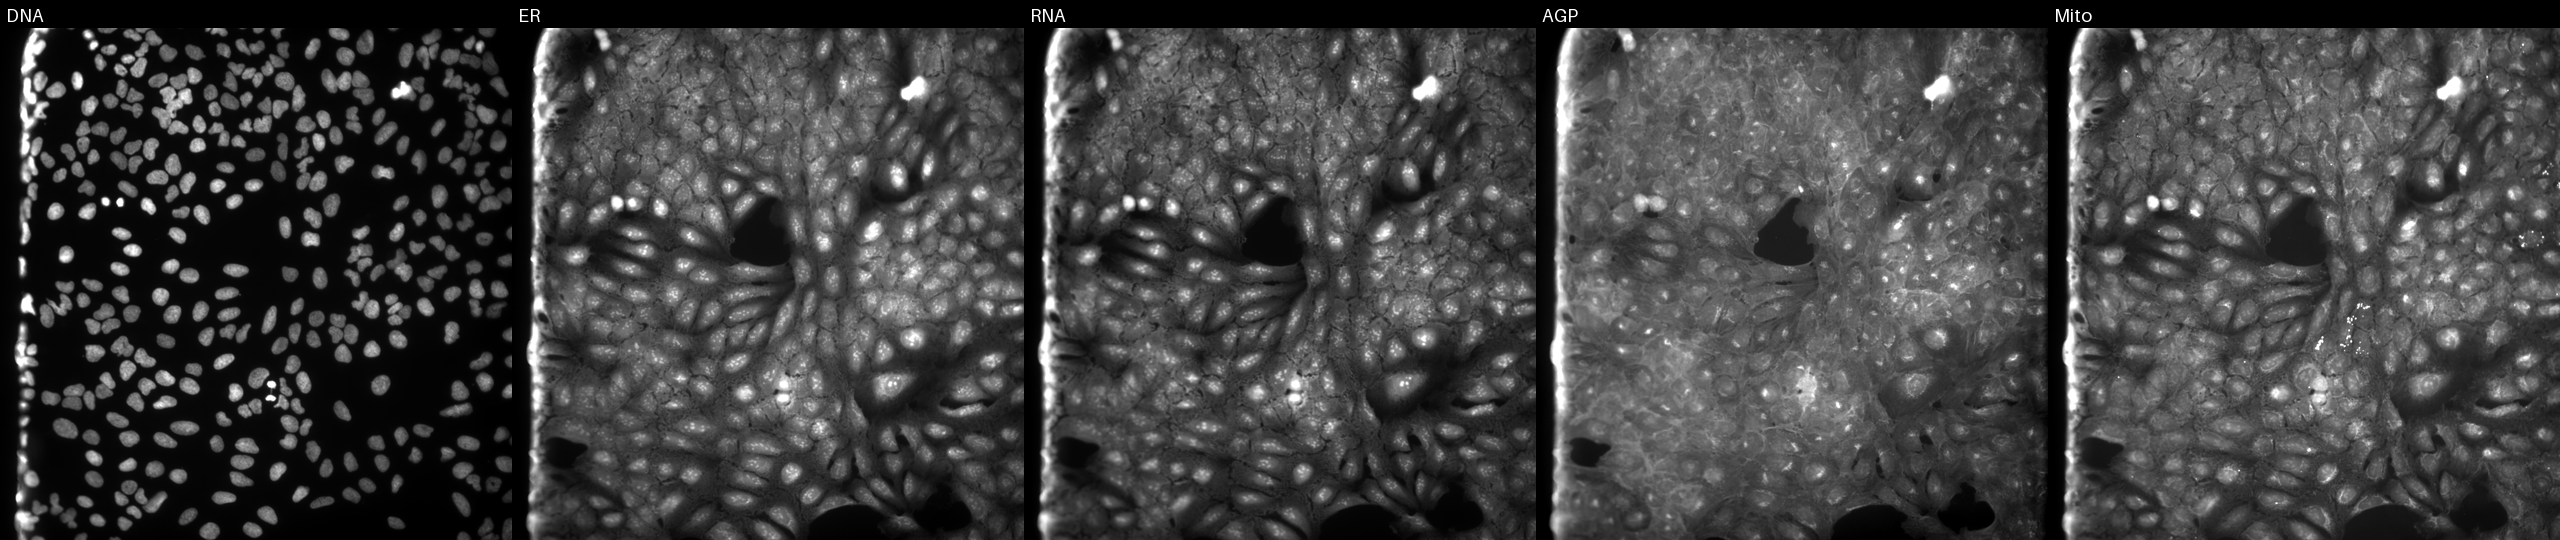
High-content fluorescence microscopy (Cell Painting). Cell line: U2OS. Perturbation: treated with DMSO vehicle only (negative control) (JUMP id JCP2022_033924). Panels show, left to right, DNA, ER, RNA, AGP, and Mito. Source 9, plate GR00003382, well N02.